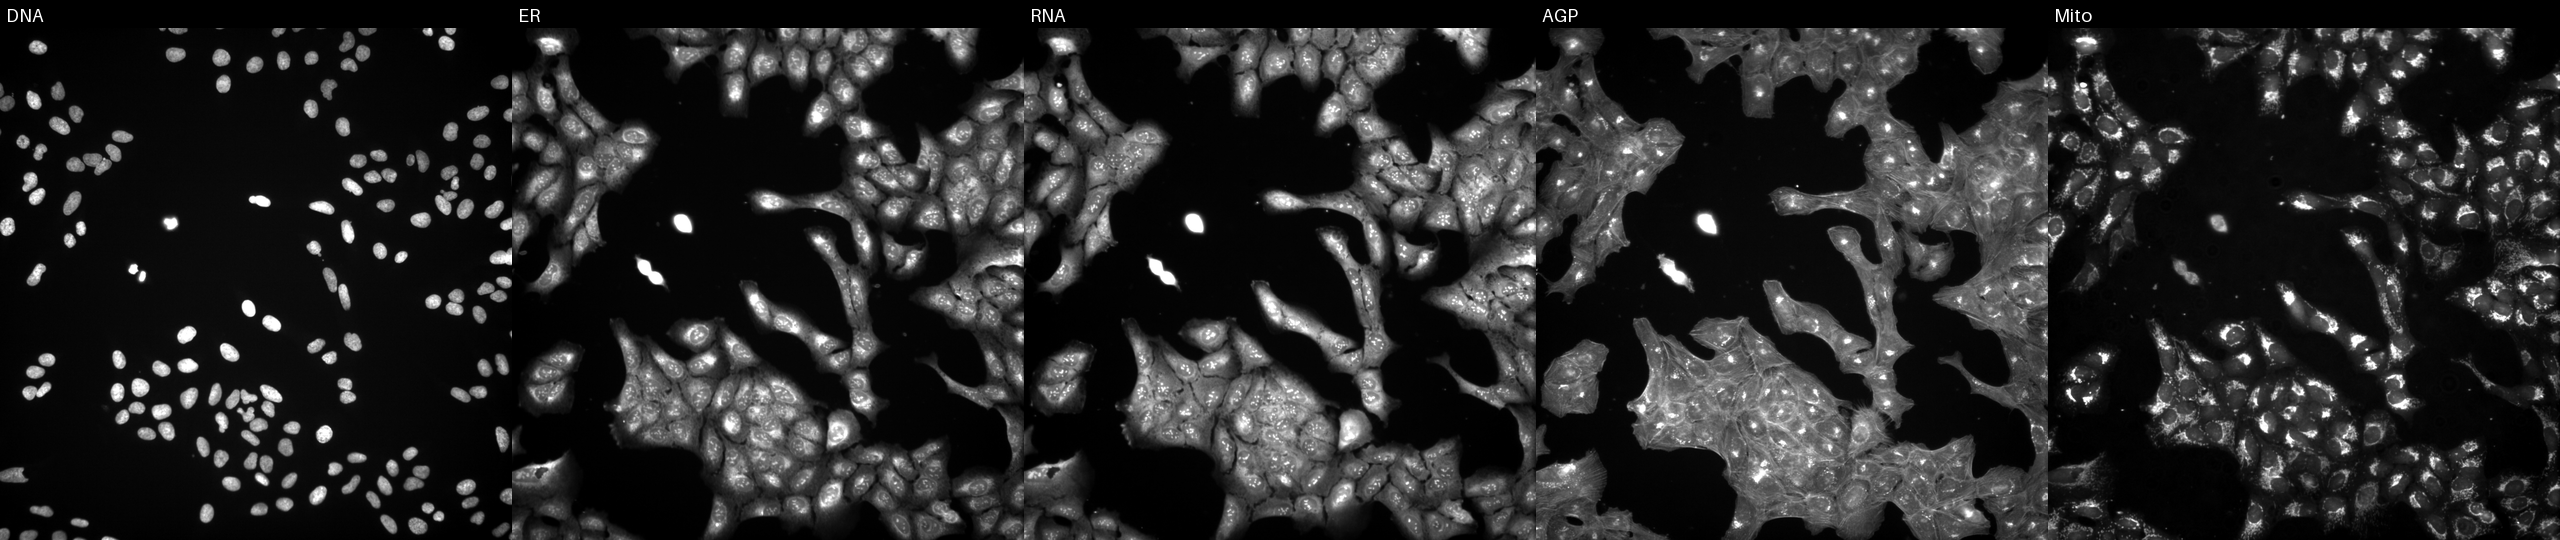
JUMP Cell Painting — TARGET2 plate. U2OS cells perturbed with a small-molecule compound (InChIKey IFIUFCJFLGCQPH-UHFFFAOYSA-N) (JUMP id JCP2022_034709). Channels (left→right): Hoechst 33342, concanavalin A, SYTO 14, phalloidin and WGA, MitoTracker.